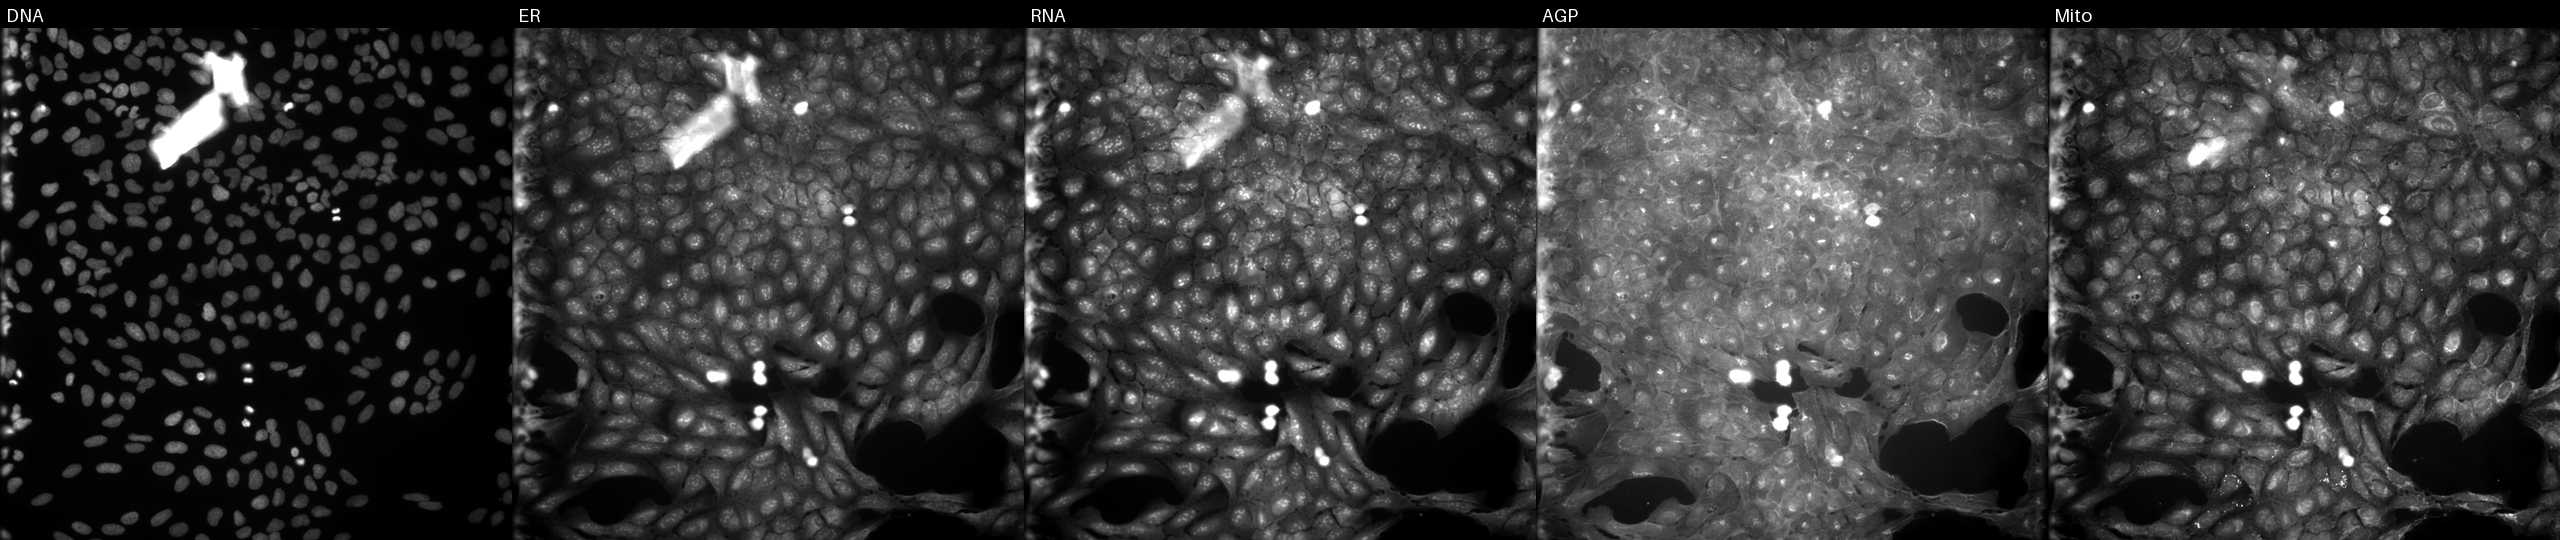
U2OS cells, Cell Painting assay, treated with a small-molecule compound (InChIKey OVDKWYLULAXXSL-UHFFFAOYSA-N). Channels (left→right): DNA, ER, RNA, AGP, and Mito. Each panel is percentile-stretched 16-bit fluorescence. Source 9, plate GR00003382, well G18.